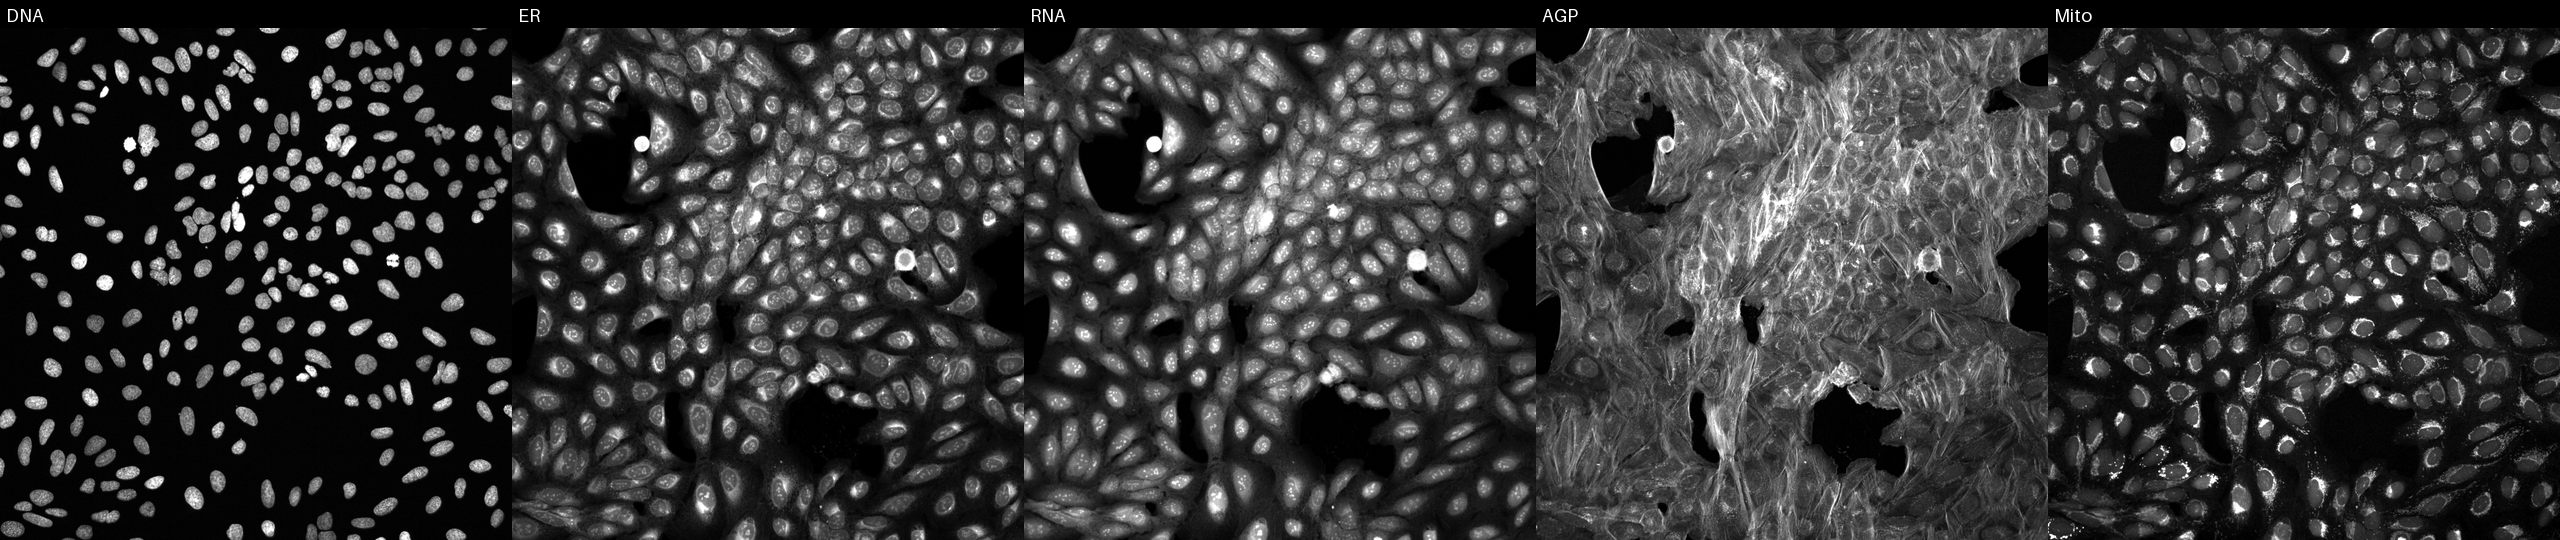
Five-channel Cell Painting image of U2OS cells perturbed with a small-molecule compound (InChIKey MQAUNJHLNHKORT-UHFFFAOYSA-N). The five panels, left to right, show DNA, ER, RNA, AGP, and Mito.